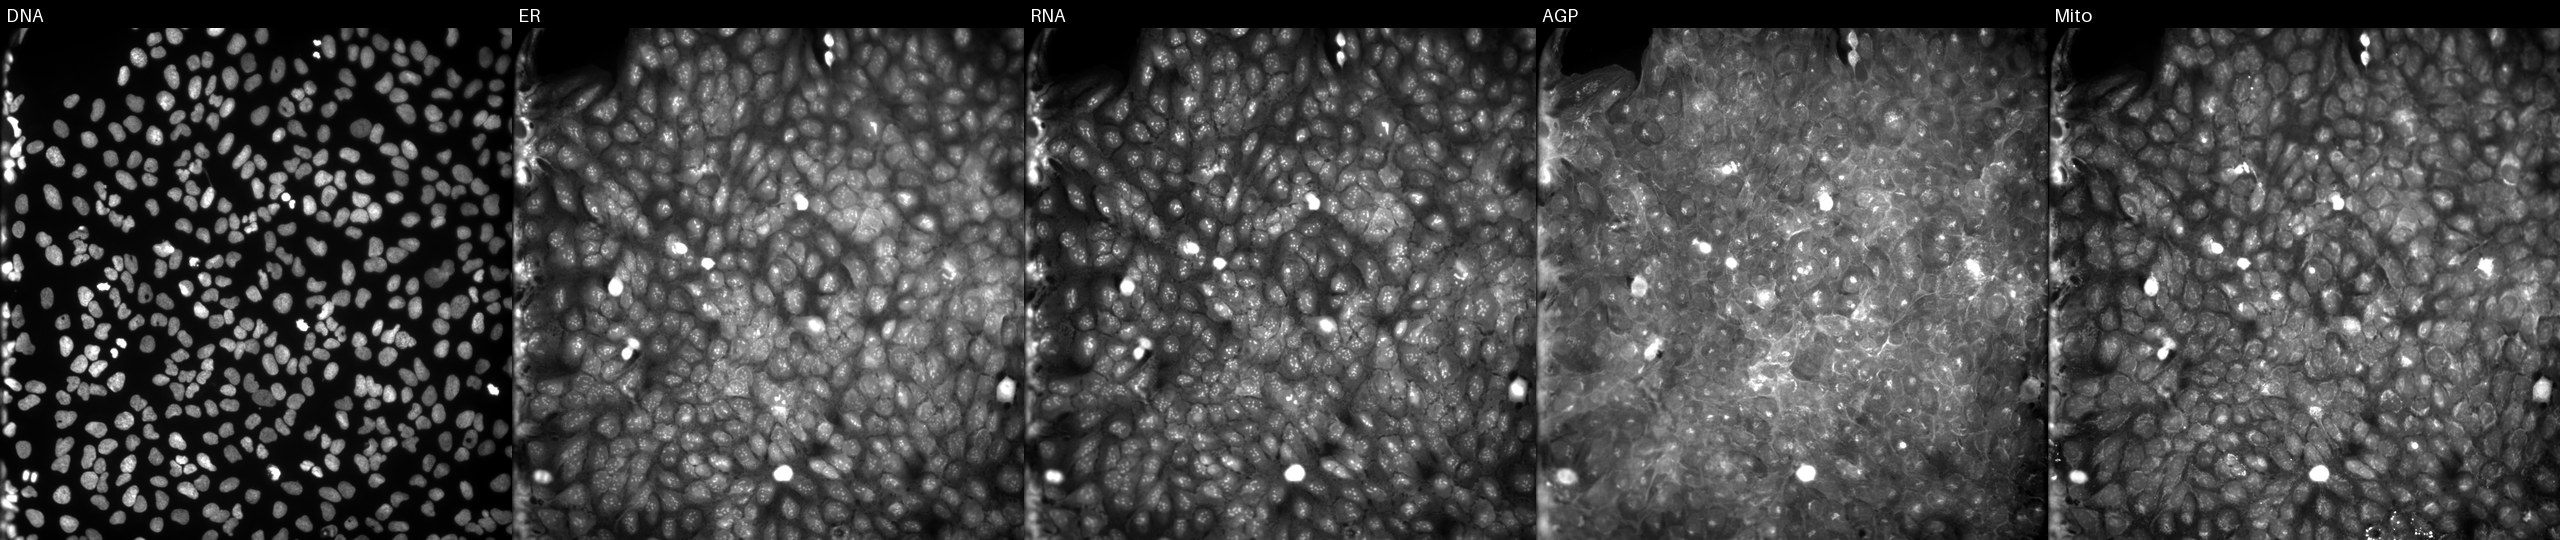
This image strip shows the five Cell Painting channels for a single field of U2OS cells treated with a small-molecule compound (InChIKey BWRFYUFVNHYVJN-UHFFFAOYSA-N). From left to right: DNA, ER, RNA, AGP, and Mito.